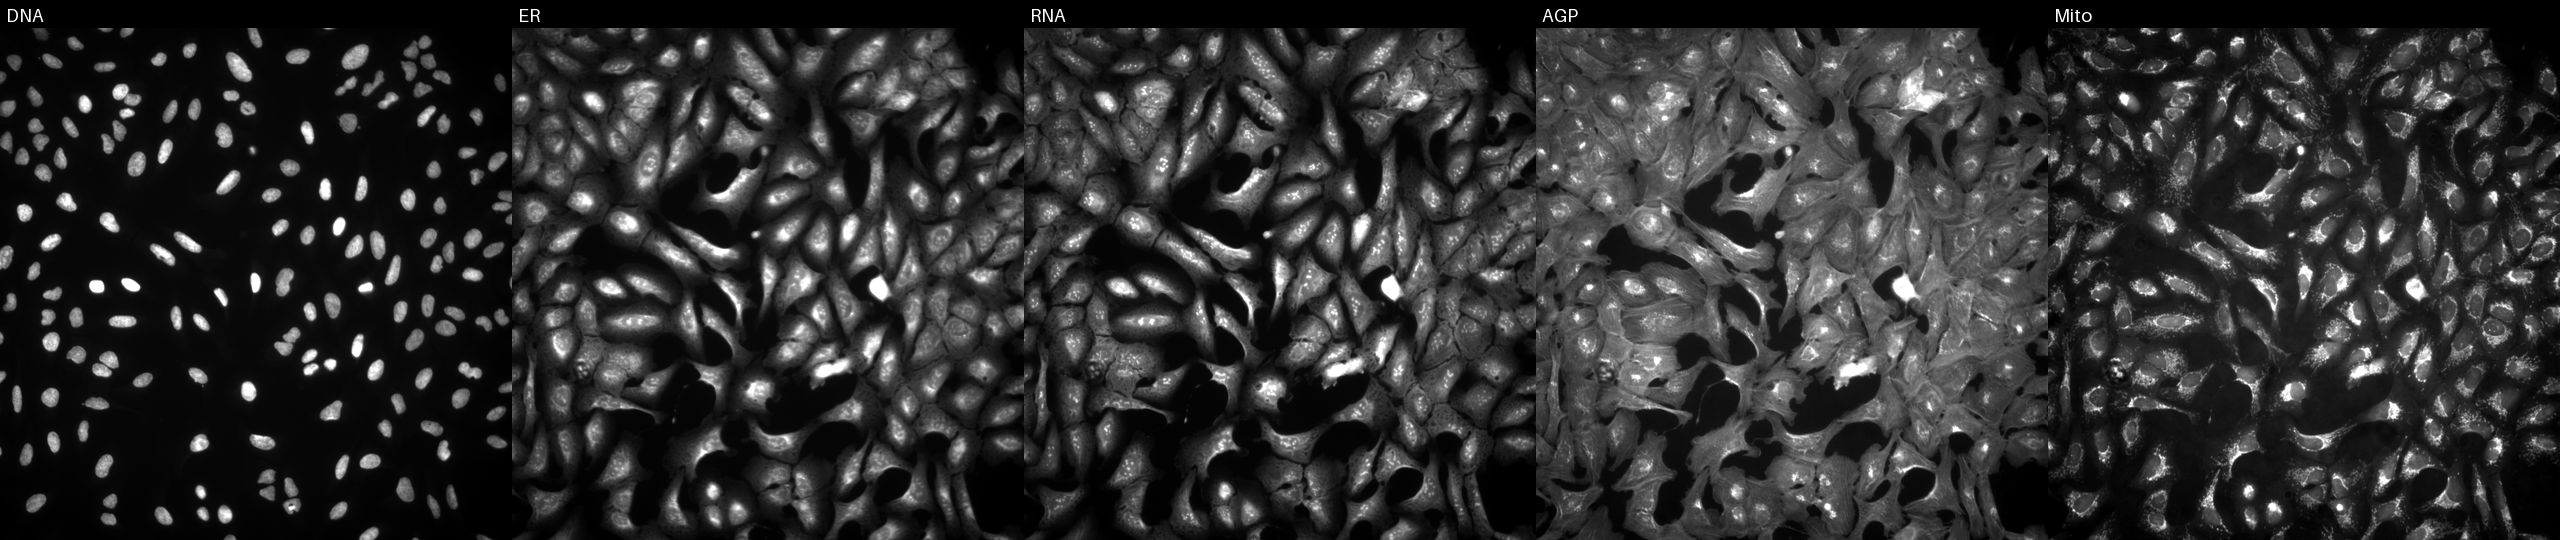
Five-channel Cell Painting image of U2OS cells with TMEM216 overexpressed (ORF) (JUMP id JCP2022_907728). Panels show, left to right, DNA, ER, RNA, AGP, and Mito.